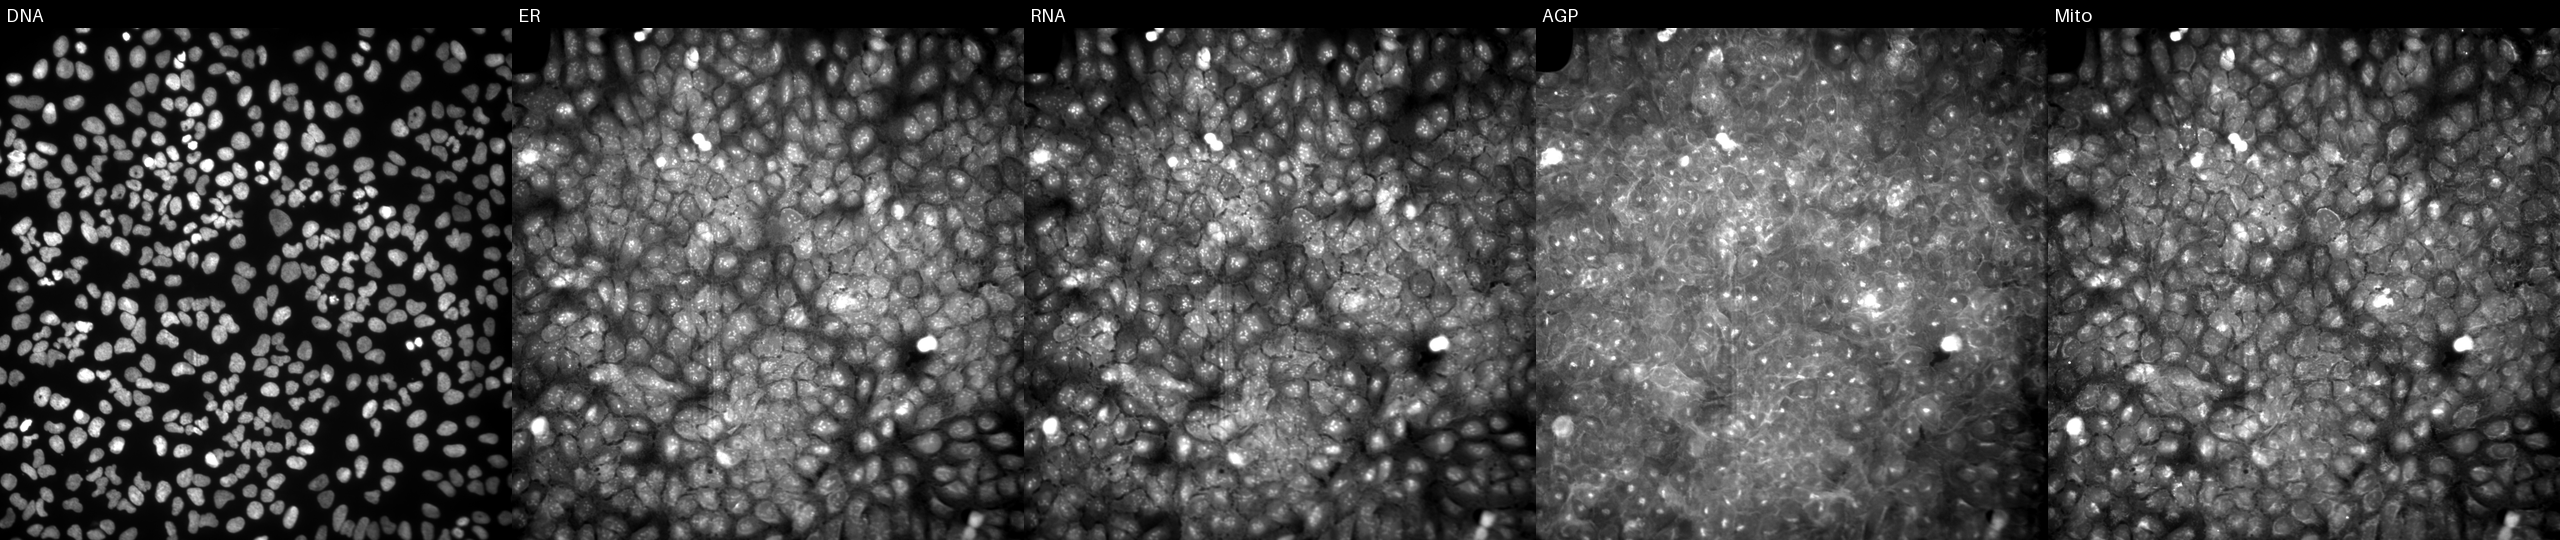
U2OS cells, Cell Painting assay, perturbed with a small-molecule compound. Channels (left→right): DNA, ER, RNA, AGP, and Mito. Each panel is percentile-stretched 16-bit fluorescence.